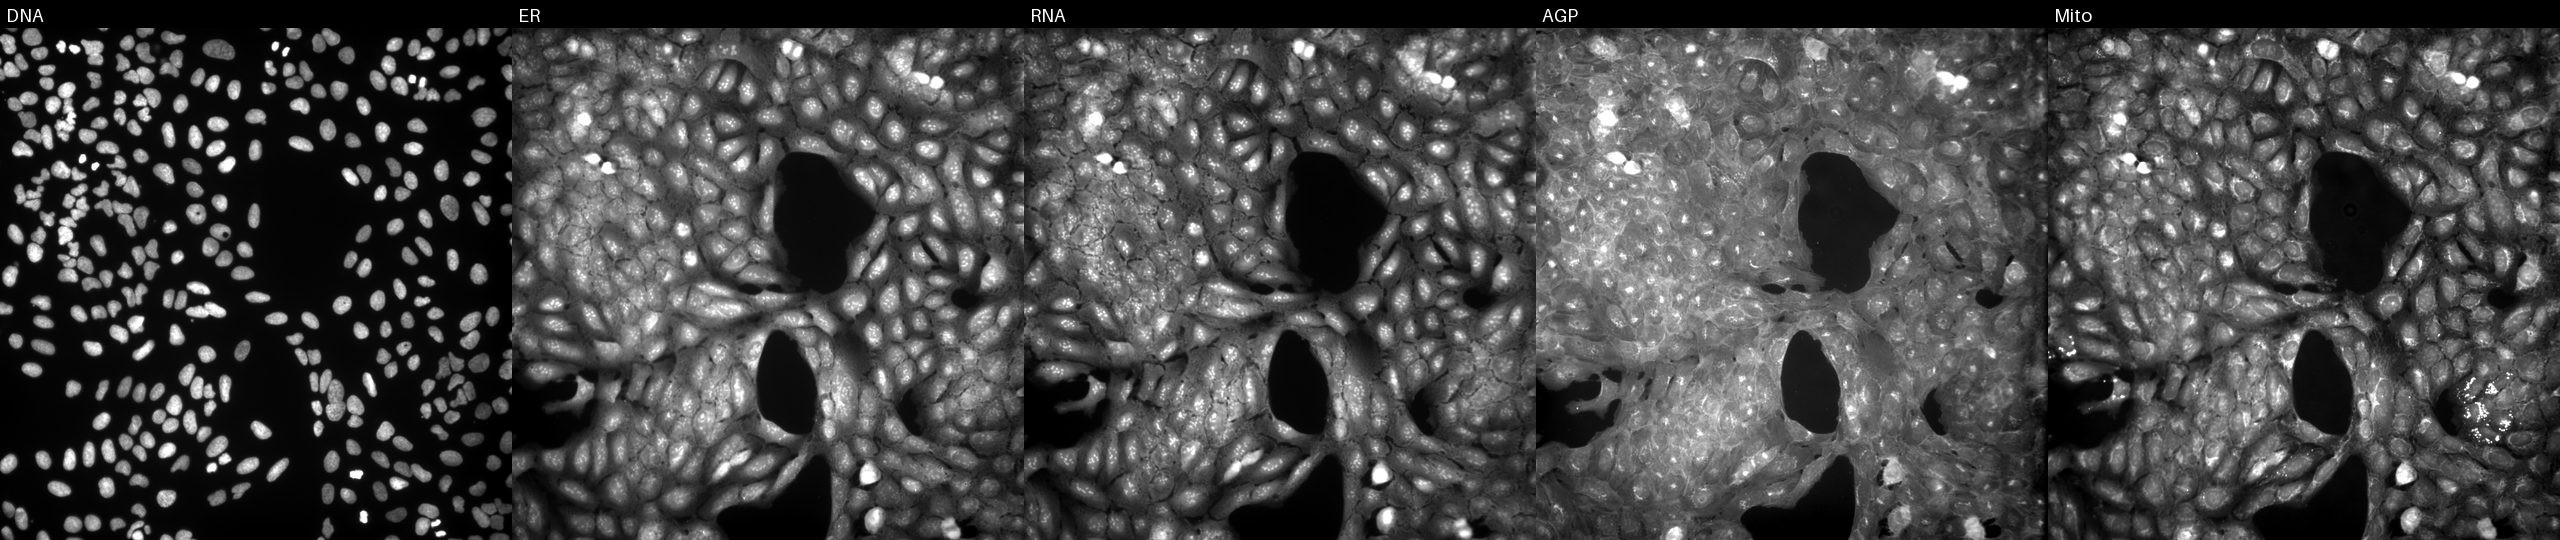
This image strip shows the five Cell Painting channels for a single field of U2OS cells exposed to a small-molecule compound (InChIKey ZDAYBSLVLDJDCY-UHFFFAOYSA-N). From left to right: Hoechst 33342, concanavalin A, SYTO 14, phalloidin and WGA, MitoTracker. Source 9, plate GR00003381, well C38.